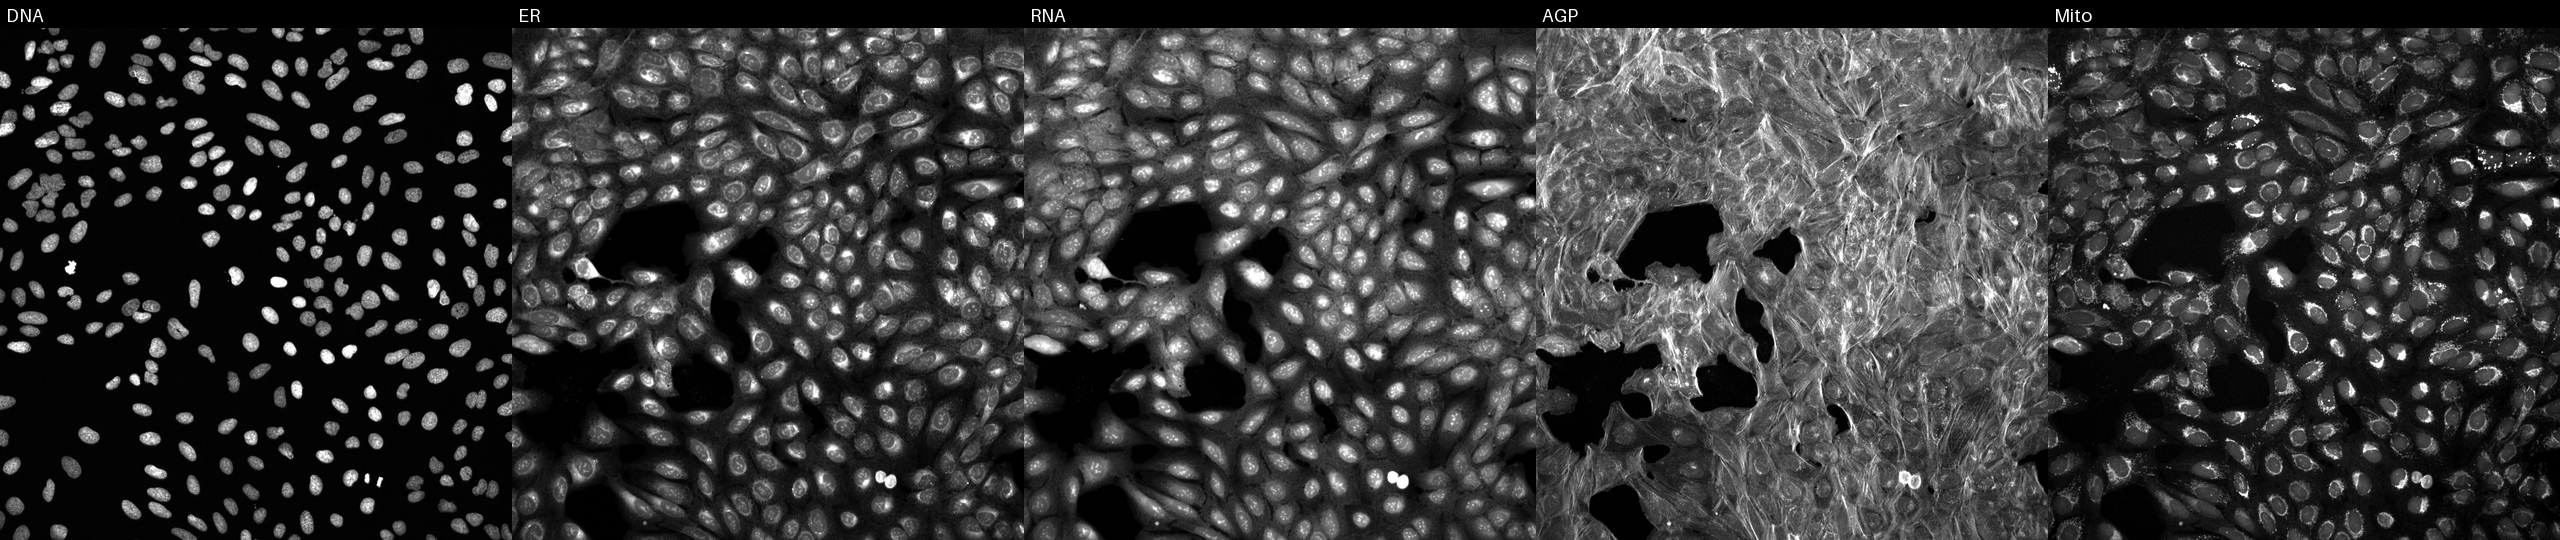
Panels show, left to right, DNA (nuclei); ER (endoplasmic reticulum); RNA (nucleoli and cytoplasmic RNA); AGP (actin cytoskeleton, Golgi, and plasma membrane); Mito (mitochondria). U2OS osteosarcoma cells exposed to DMSO alone as a negative control. Cell Painting assay, JUMP-CP dataset.